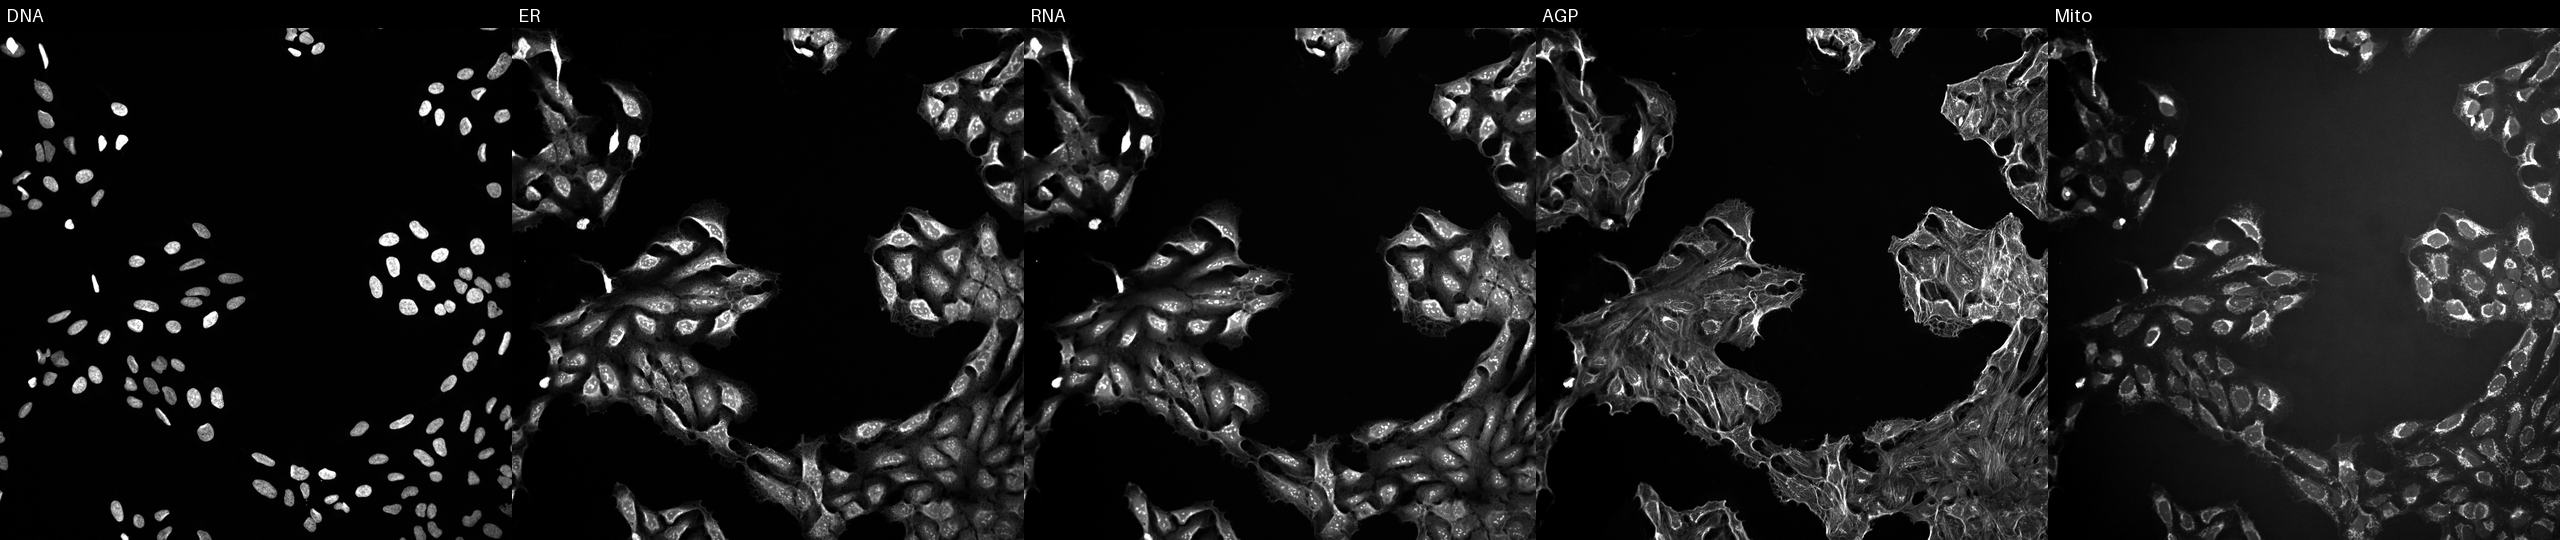
U2OS cells, Cell Painting assay, treated with DMSO vehicle only (negative control) (JUMP id JCP2022_033924). Panels show, left to right, DNA (nuclei); ER (endoplasmic reticulum); RNA (nucleoli and cytoplasmic RNA); AGP (actin cytoskeleton, Golgi, and plasma membrane); Mito (mitochondria). Each panel is percentile-stretched 16-bit fluorescence.